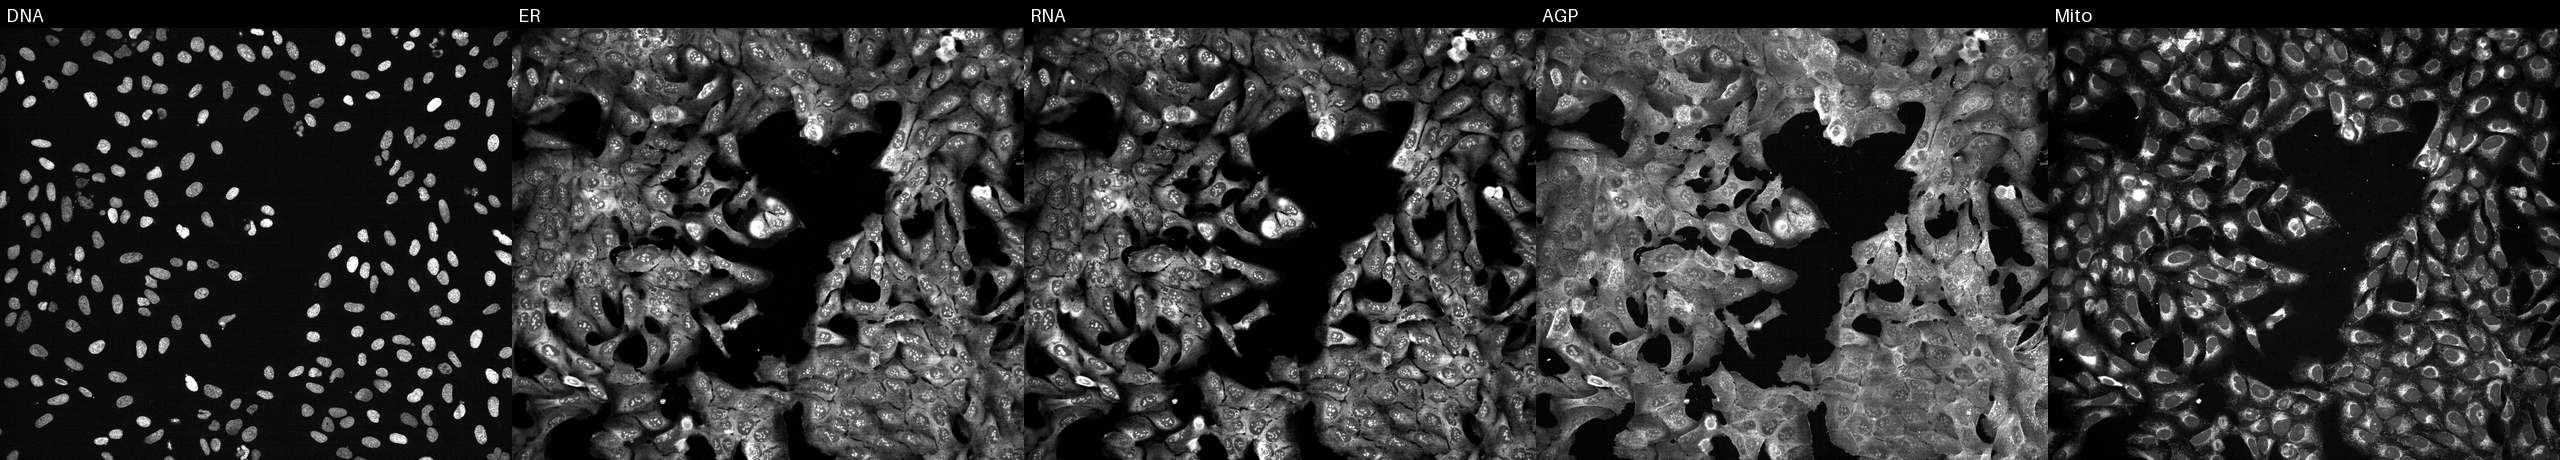
Five-channel Cell Painting image of U2OS cells with SOAT2 knocked out by CRISPR (JUMP id JCP2022_806673). Panels show, left to right, Hoechst 33342, concanavalin A, SYTO 14, phalloidin and WGA, MitoTracker. Source 13, plate CP-CC9-R3-02, well G12.